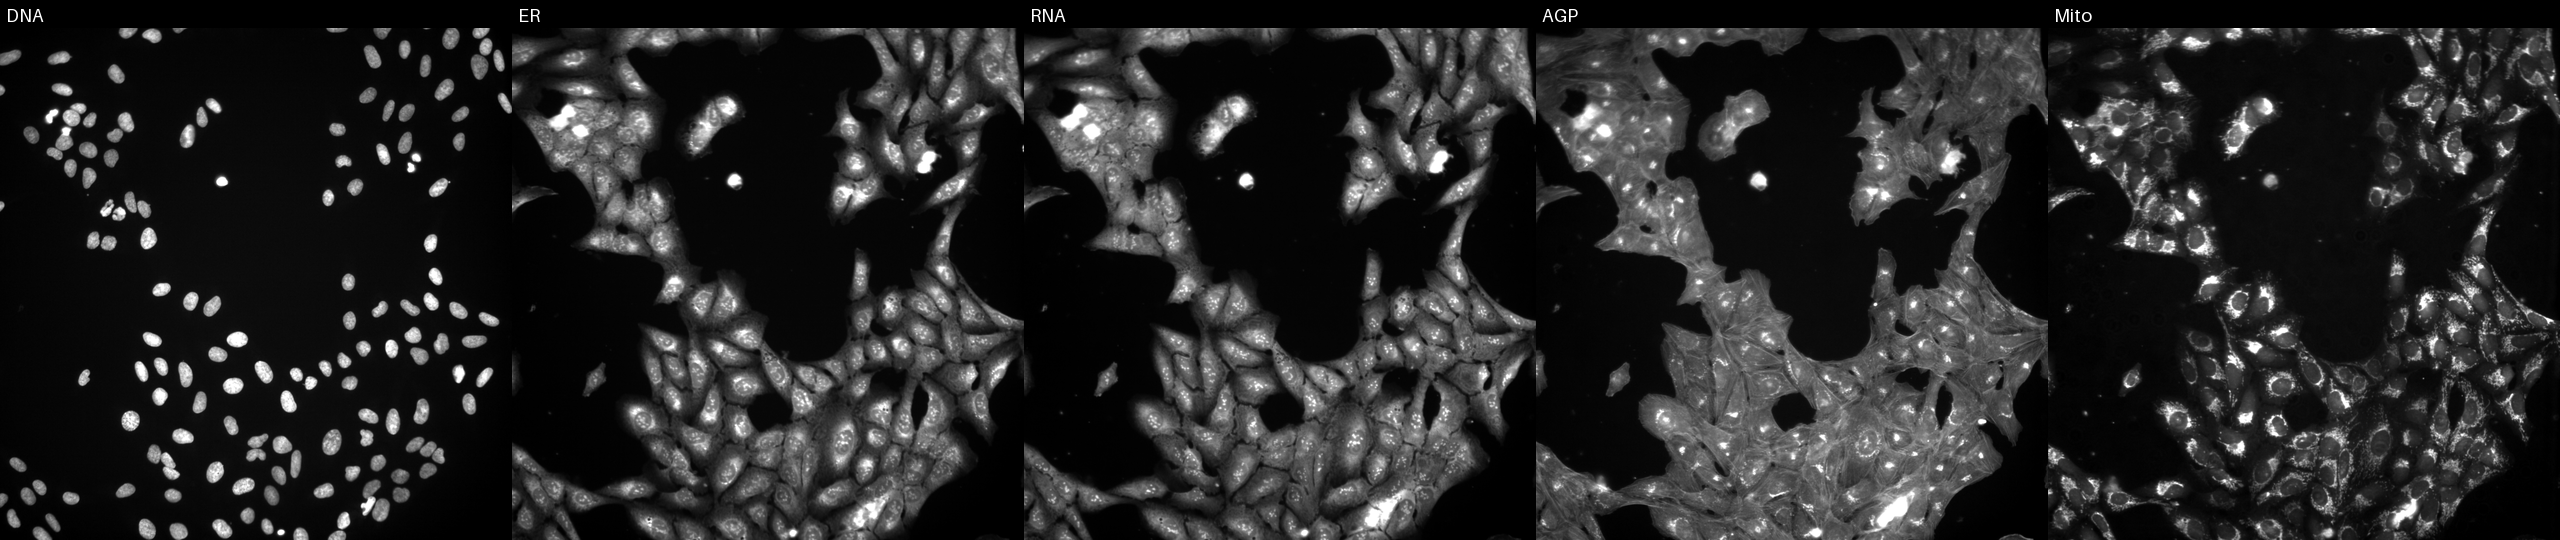
From left to right: DNA (nuclei); ER (endoplasmic reticulum); RNA (nucleoli and cytoplasmic RNA); AGP (actin cytoskeleton, Golgi, and plasma membrane); Mito (mitochondria). U2OS osteosarcoma cells exposed to DMSO alone as a negative control (JUMP id JCP2022_033924). Cell Painting assay, JUMP-CP dataset. Source 3, plate JCPQC052, well E13.